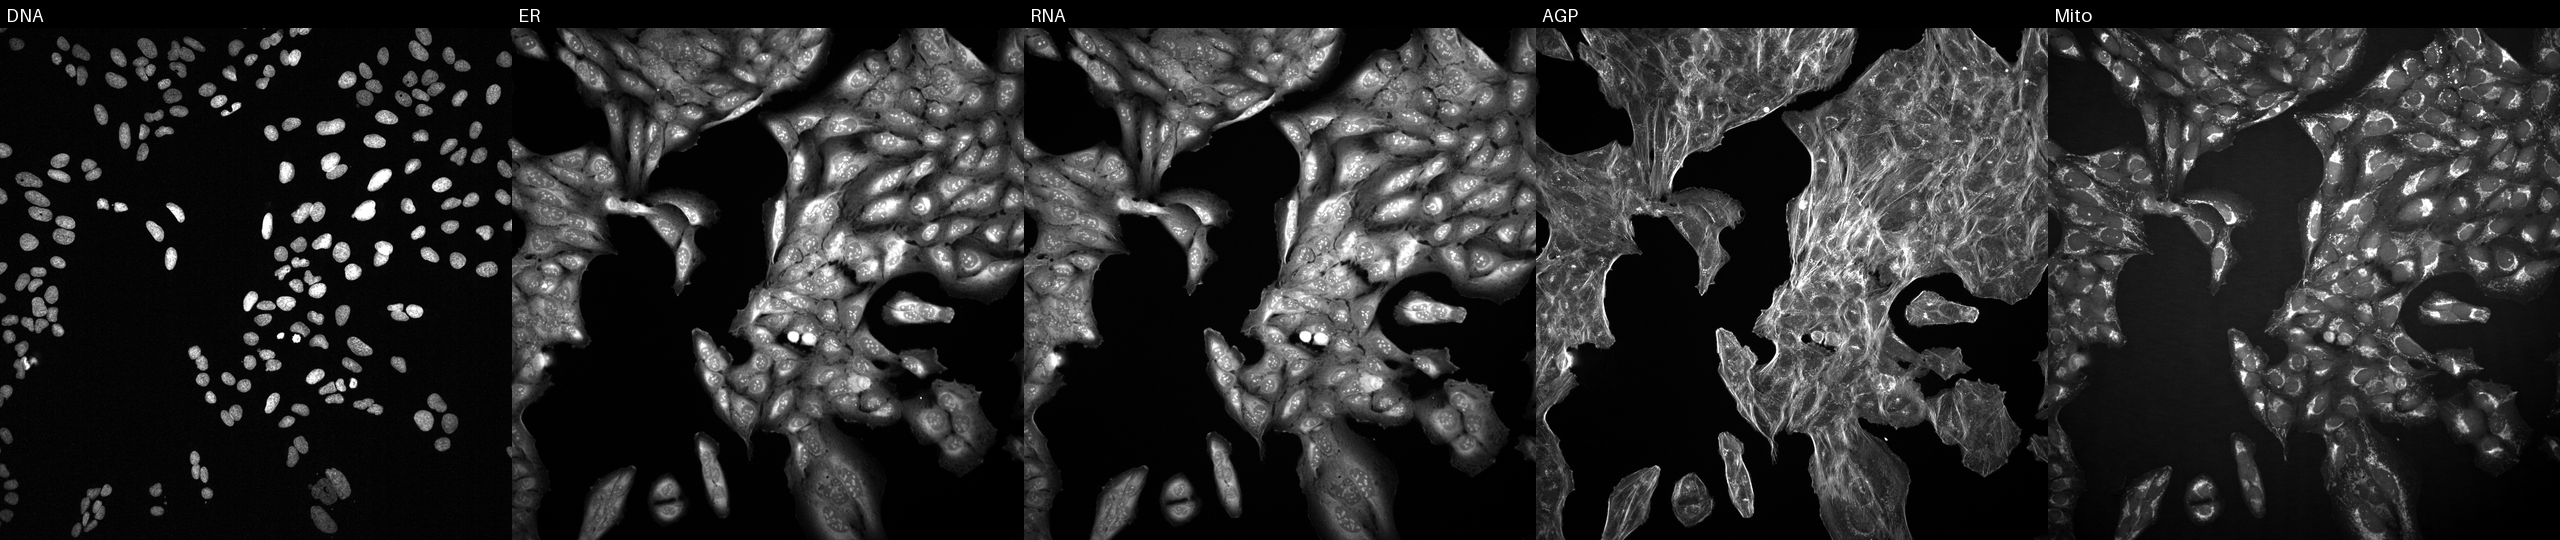
U2OS cells, Cell Painting assay, perturbed with a small-molecule compound (InChIKey SBODIWYGZWMUJQ-UHFFFAOYSA-N) (JUMP id JCP2022_082122). From left to right: DNA, ER, RNA, AGP, and Mito. Each panel is percentile-stretched 16-bit fluorescence. Source 2, plate 1053601756, well O17.